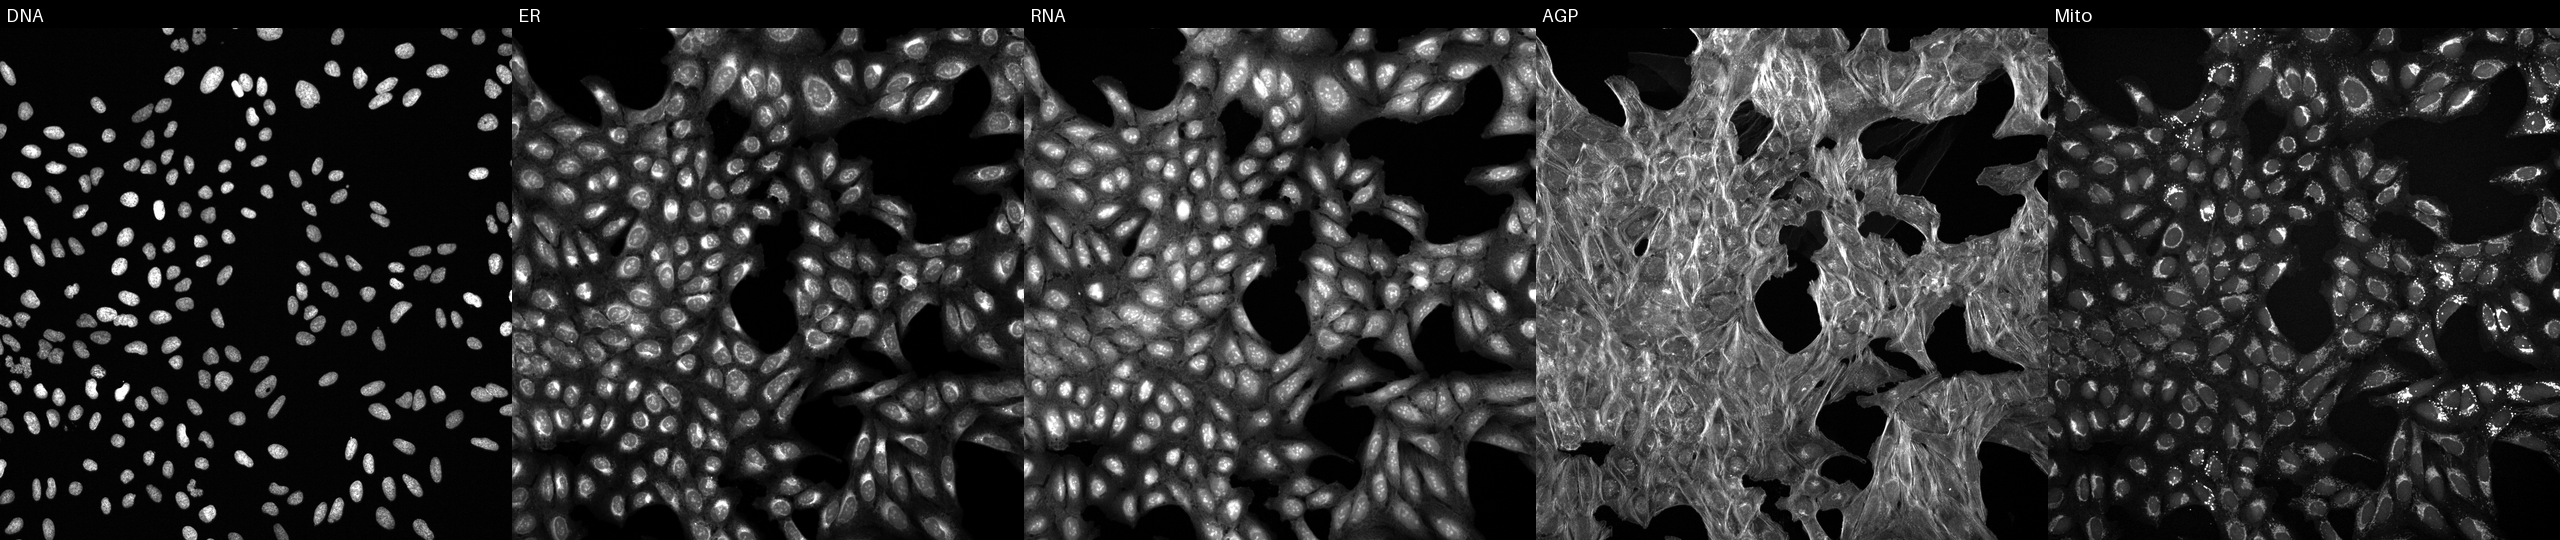
This image strip shows the five Cell Painting channels for a single field of U2OS cells perturbed with a small-molecule compound (InChIKey AAORSHWIUXVEAI-UHFFFAOYSA-N) (JUMP id JCP2022_000122). From left to right: DNA, ER, RNA, AGP, and Mito.